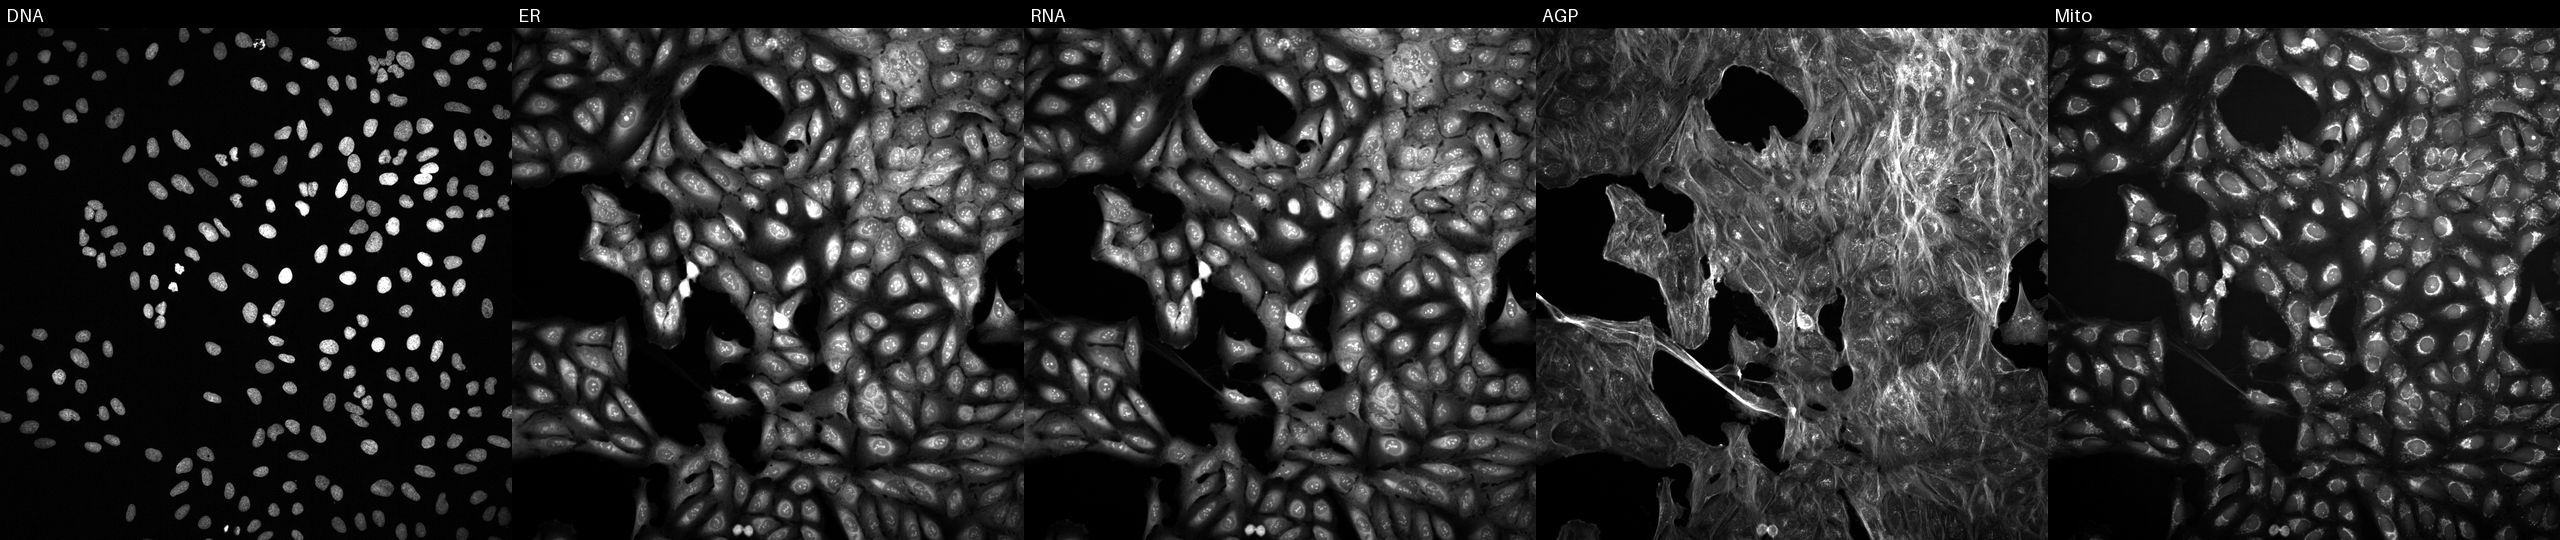
High-content fluorescence microscopy (Cell Painting). Cell line: U2OS. Perturbation: treated with a small-molecule compound (InChIKey ALBKMJDFBZVHAK-UHFFFAOYSA-N) [SMILES: CCOC(=O)c1ncc2[nH]c3ccc(OCc4ccccc4)cc3c2c1COC]. Panels show, left to right, DNA (nuclei); ER (endoplasmic reticulum); RNA (nucleoli and cytoplasmic RNA); AGP (actin cytoskeleton, Golgi, and plasma membrane); Mito (mitochondria).